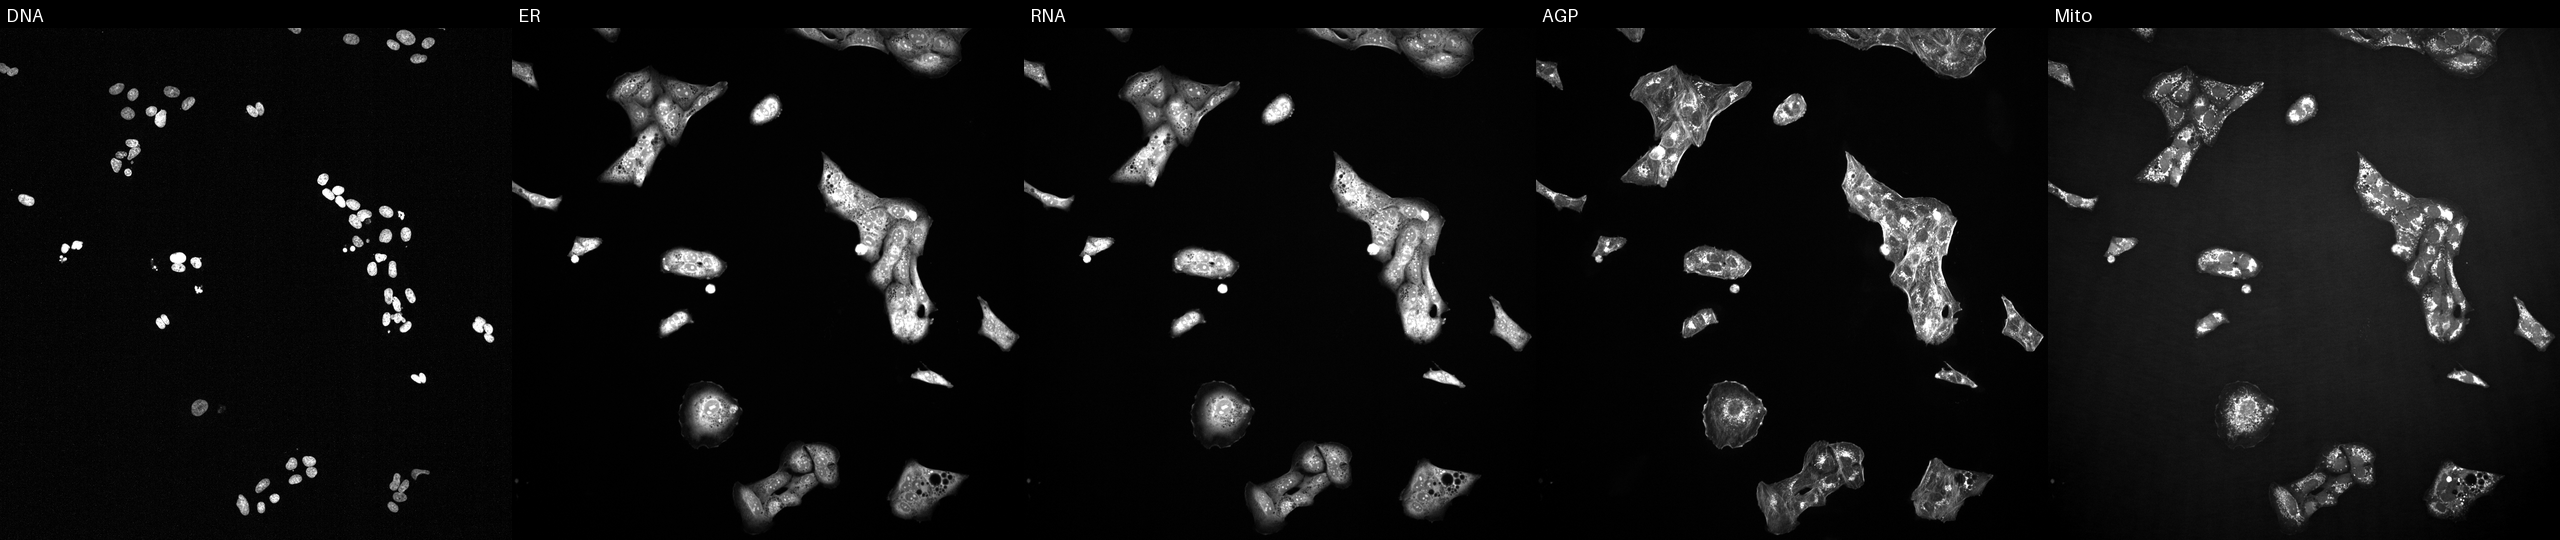
Channels (left→right): DNA (nuclei); ER (endoplasmic reticulum); RNA (nucleoli and cytoplasmic RNA); AGP (actin cytoskeleton, Golgi, and plasma membrane); Mito (mitochondria). U2OS osteosarcoma cells exposed to a small-molecule compound (InChIKey SCELLOWTHJGVIC-UHFFFAOYSA-N) (JUMP id JCP2022_082234). Cell Painting assay, JUMP-CP dataset. Source 2, plate 1053600674, well J17.